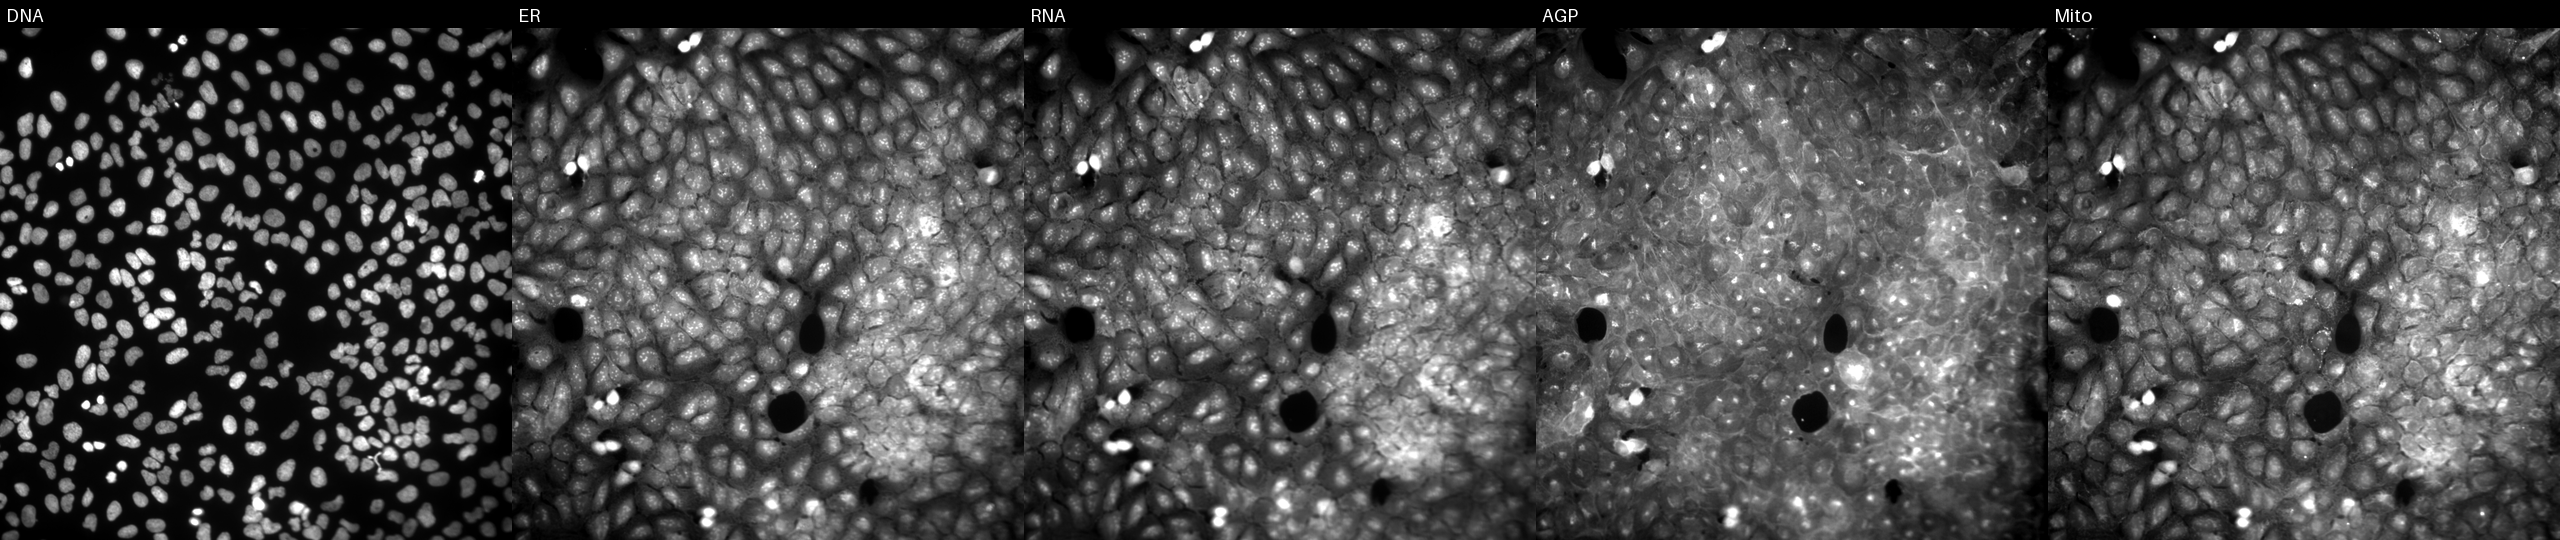
U2OS cells, Cell Painting assay, exposed to a small-molecule compound [SMILES: CC(=O)Nc1ccc(NC(O)c2cc(O)n(-c3cccc(C)c3C)c2)cc1]. From left to right: Hoechst 33342, concanavalin A, SYTO 14, phalloidin and WGA, MitoTracker. Each panel is percentile-stretched 16-bit fluorescence.